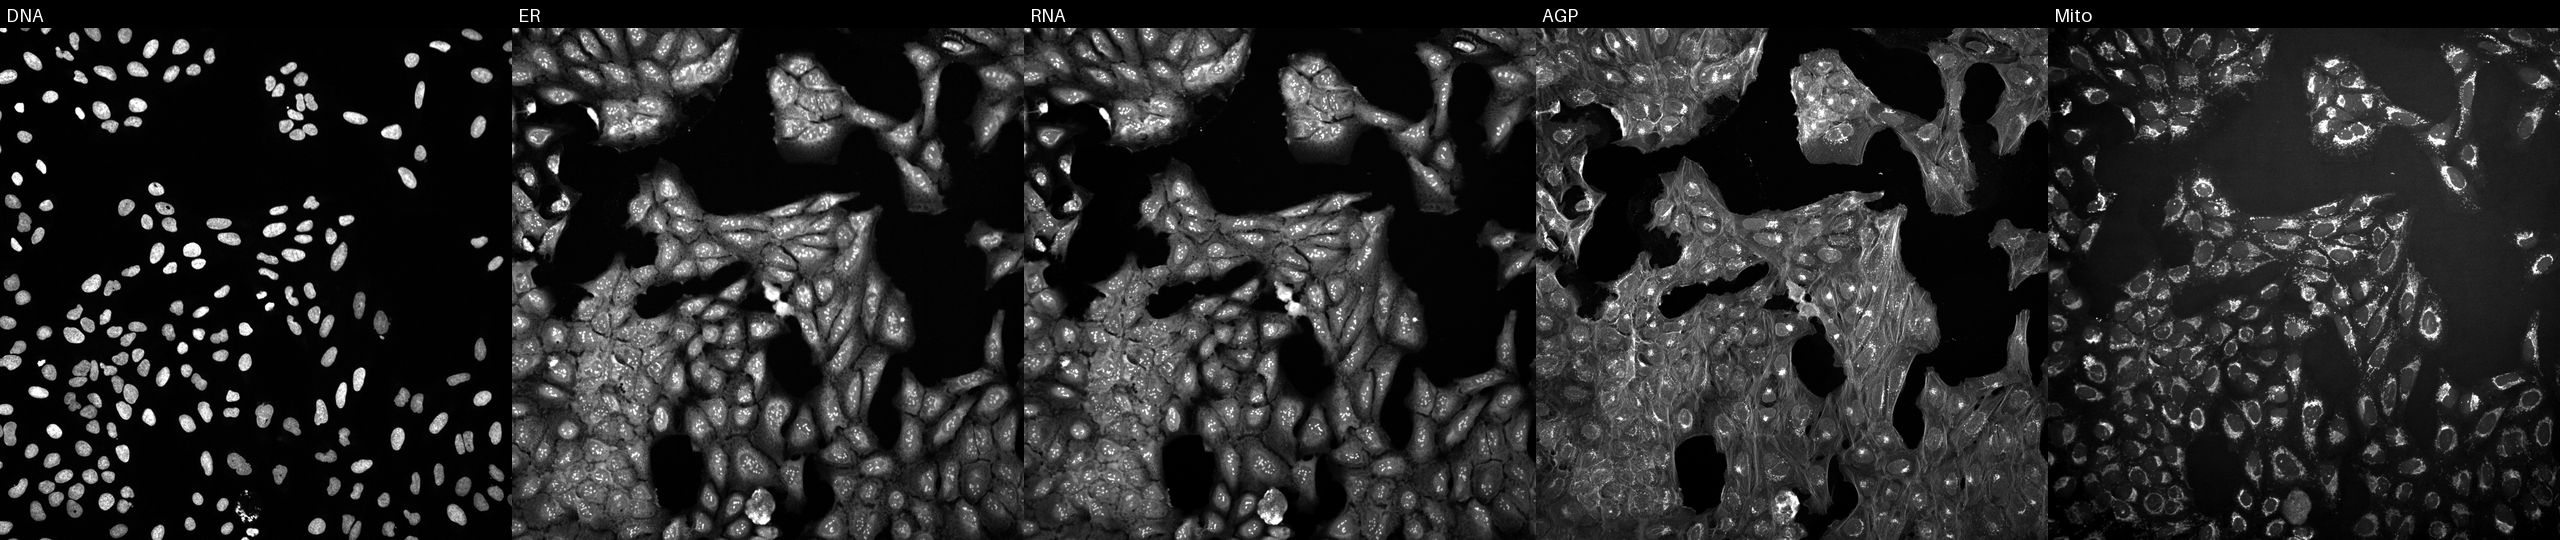
U2OS cells, Cell Painting assay, in an empty control well (no perturbation). Channels (left→right): DNA (nuclei); ER (endoplasmic reticulum); RNA (nucleoli and cytoplasmic RNA); AGP (actin cytoskeleton, Golgi, and plasma membrane); Mito (mitochondria). Each panel is percentile-stretched 16-bit fluorescence. Source 10, plate Dest210531-152149, well F10.